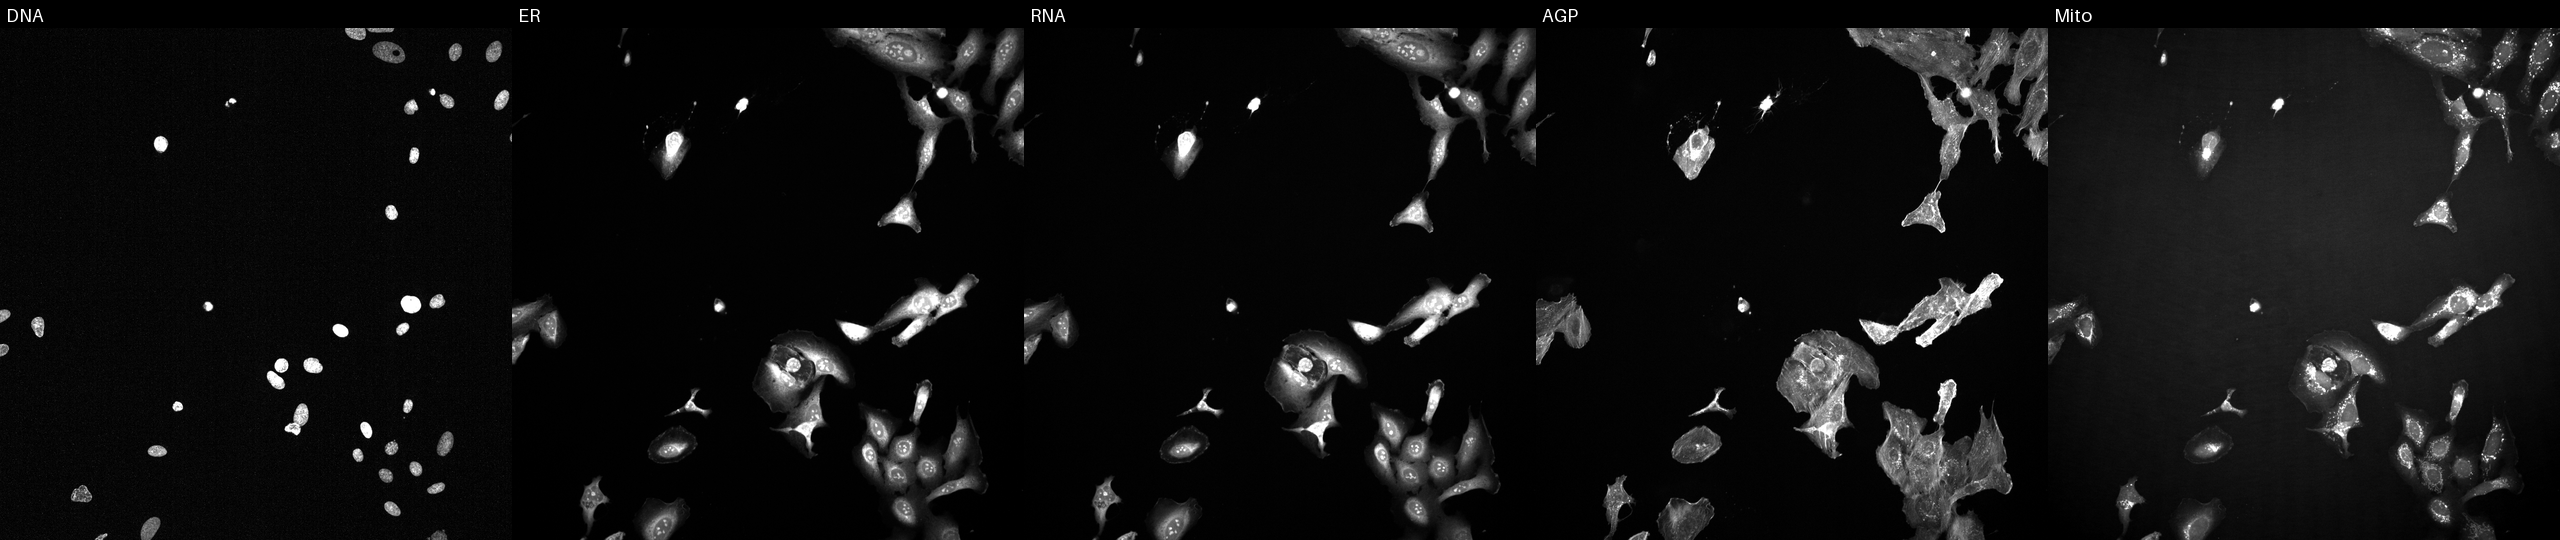
High-content fluorescence microscopy (Cell Painting). Cell line: U2OS. Perturbation: exposed to a small-molecule compound (InChIKey VSWDORGPIHIGNW-UHFFFAOYSA-N). From left to right: DNA, ER, RNA, AGP, and Mito.